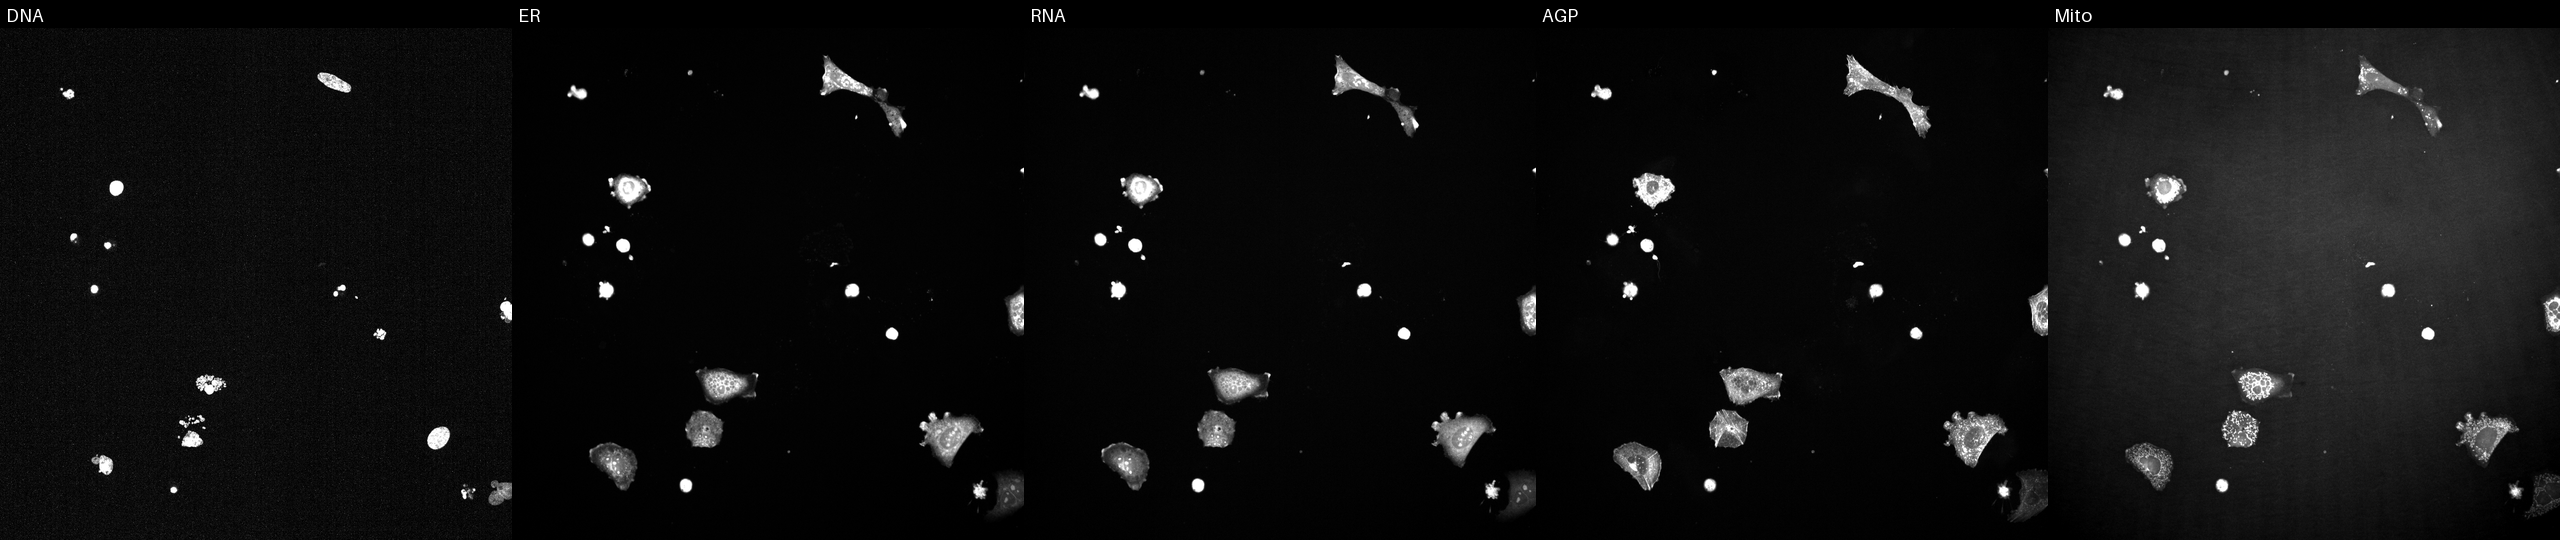
From left to right: DNA, ER, RNA, AGP, and Mito. U2OS osteosarcoma cells exposed to a small-molecule compound (InChIKey MTJHLONVHHPNSI-UHFFFAOYSA-N). Cell Painting assay, JUMP-CP dataset.